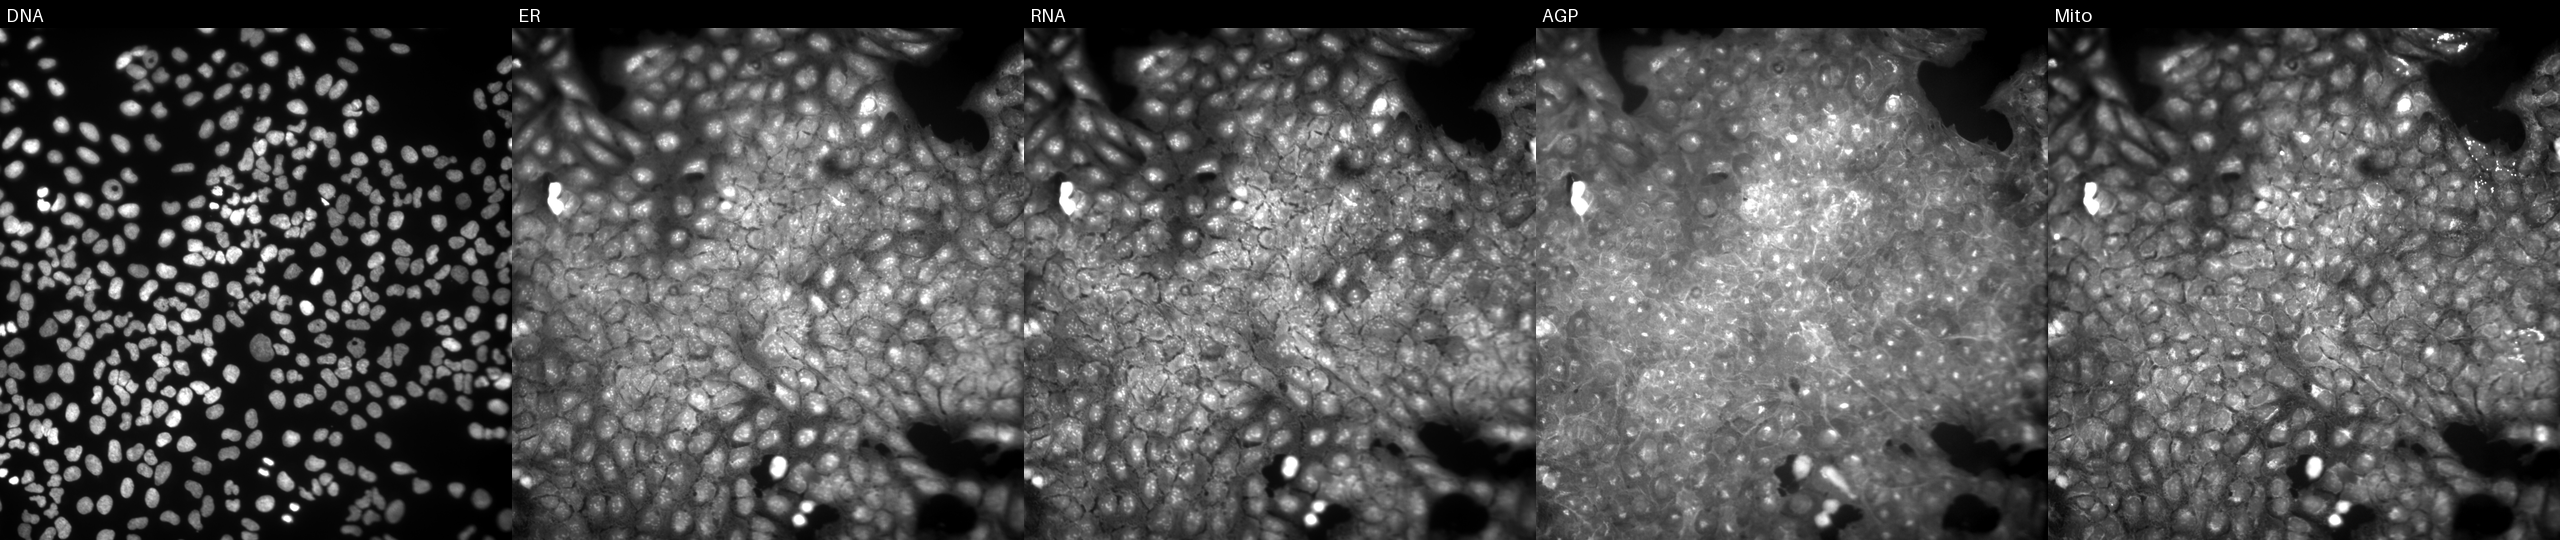
High-content fluorescence microscopy (Cell Painting). Cell line: U2OS. Perturbation: treated with a small-molecule compound (InChIKey XNSVZGWHOCXOMJ-UHFFFAOYSA-N) [SMILES: C=CCN=c1[nH]c2c(c(=O)[nH]c(=O)n2C)n1Cc1cccc(C)c1] (JUMP id JCP2022_104835). From left to right: Hoechst 33342, concanavalin A, SYTO 14, phalloidin and WGA, MitoTracker. Source 9, plate GR00003381, well AD46.